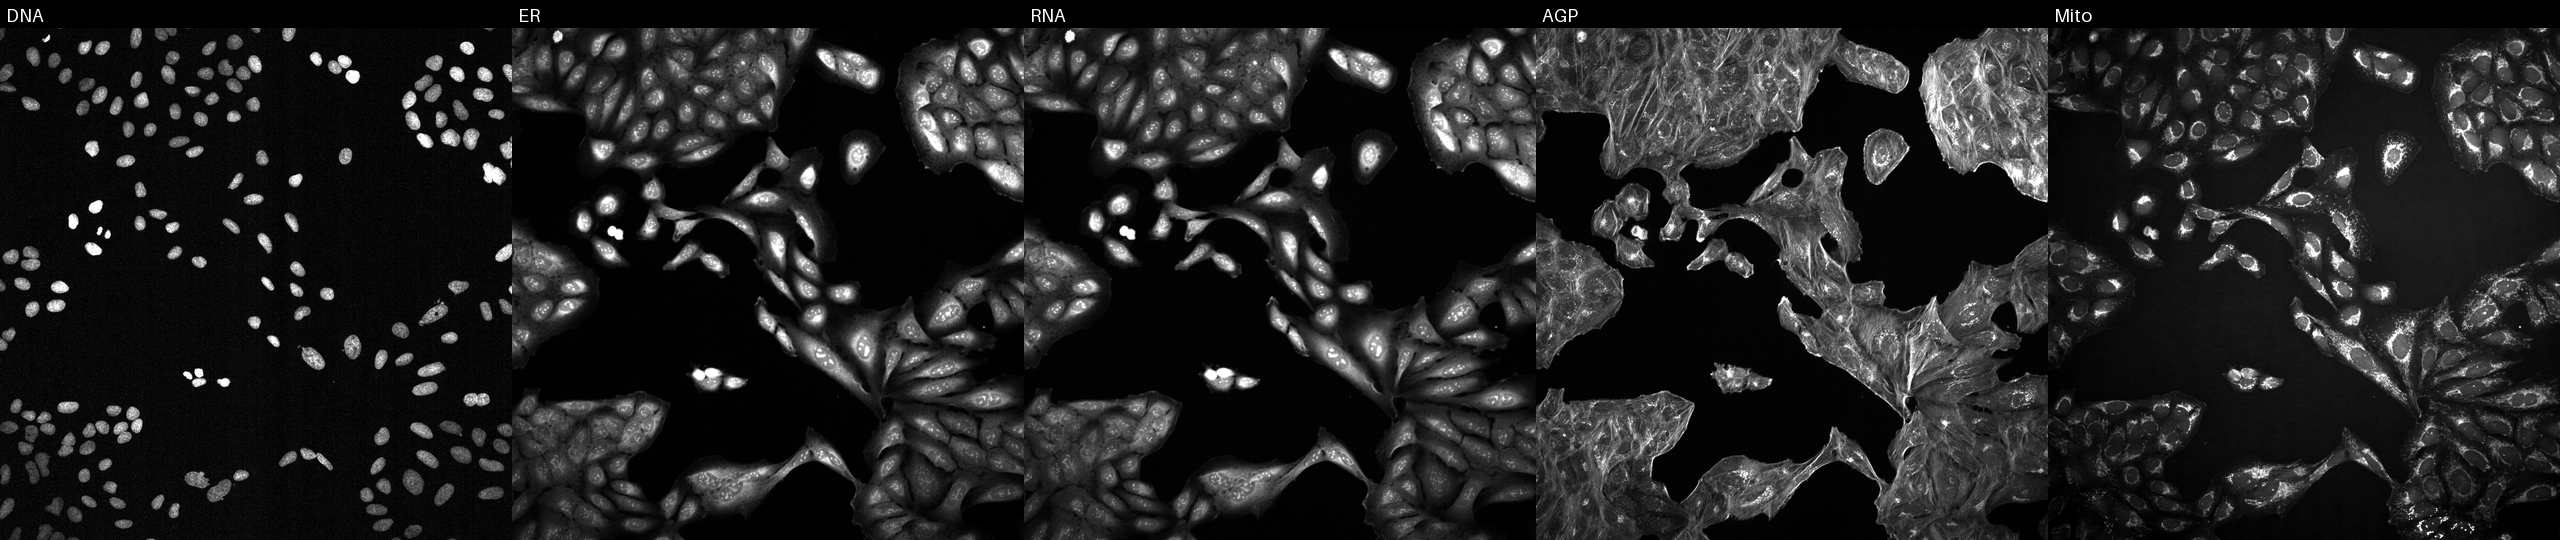
High-content fluorescence microscopy (Cell Painting). Cell line: U2OS. Perturbation: exposed to a small-molecule compound (InChIKey LMEKQMALGUDUQG-UHFFFAOYSA-N) (JUMP id JCP2022_050338). From left to right: DNA (nuclei); ER (endoplasmic reticulum); RNA (nucleoli and cytoplasmic RNA); AGP (actin cytoskeleton, Golgi, and plasma membrane); Mito (mitochondria).